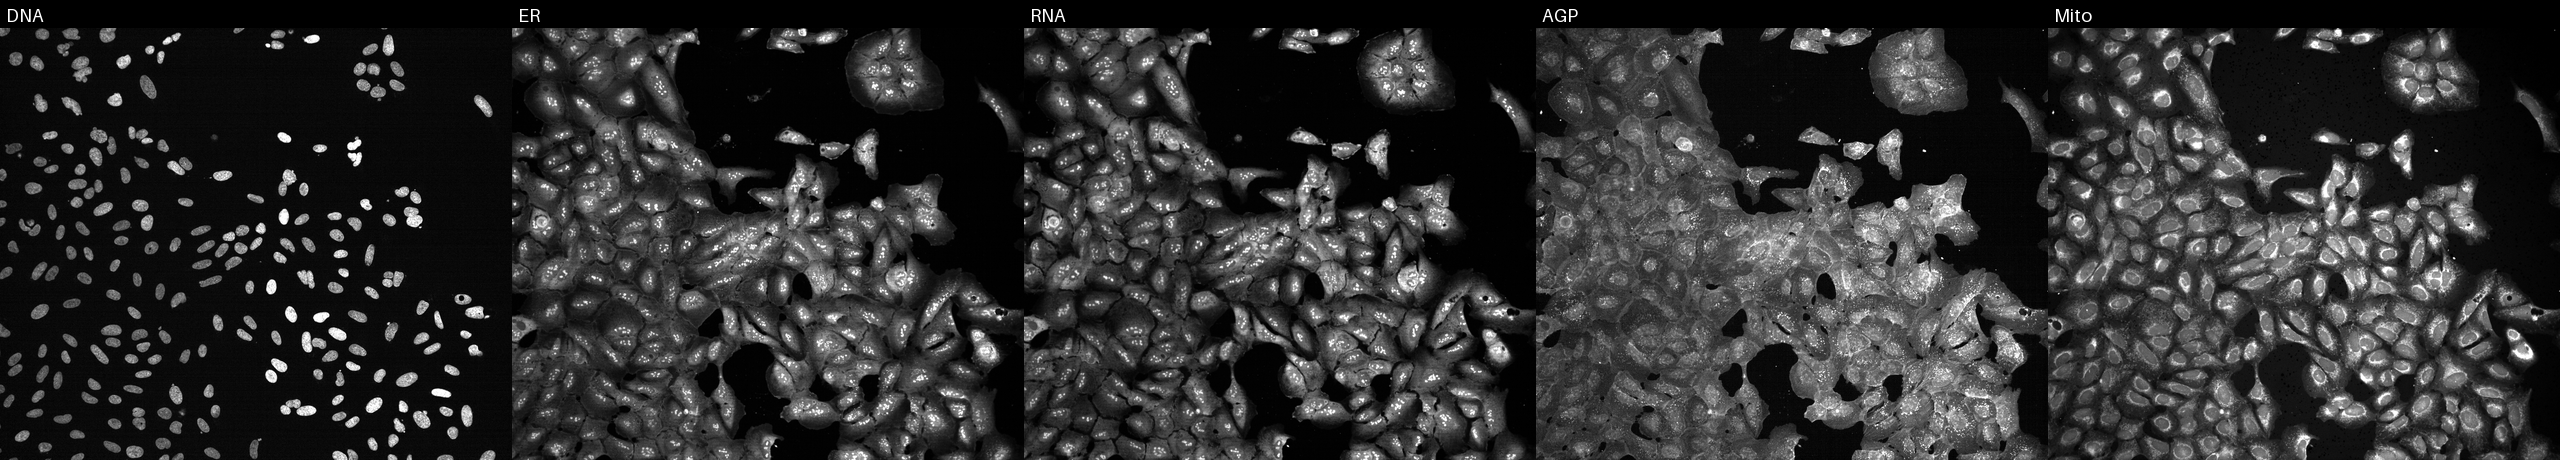
Five-channel Cell Painting image of U2OS cells following CRISPR knockout of DDX18 (JUMP id JCP2022_801723). Panels show, left to right, DNA (nuclei); ER (endoplasmic reticulum); RNA (nucleoli and cytoplasmic RNA); AGP (actin cytoskeleton, Golgi, and plasma membrane); Mito (mitochondria).